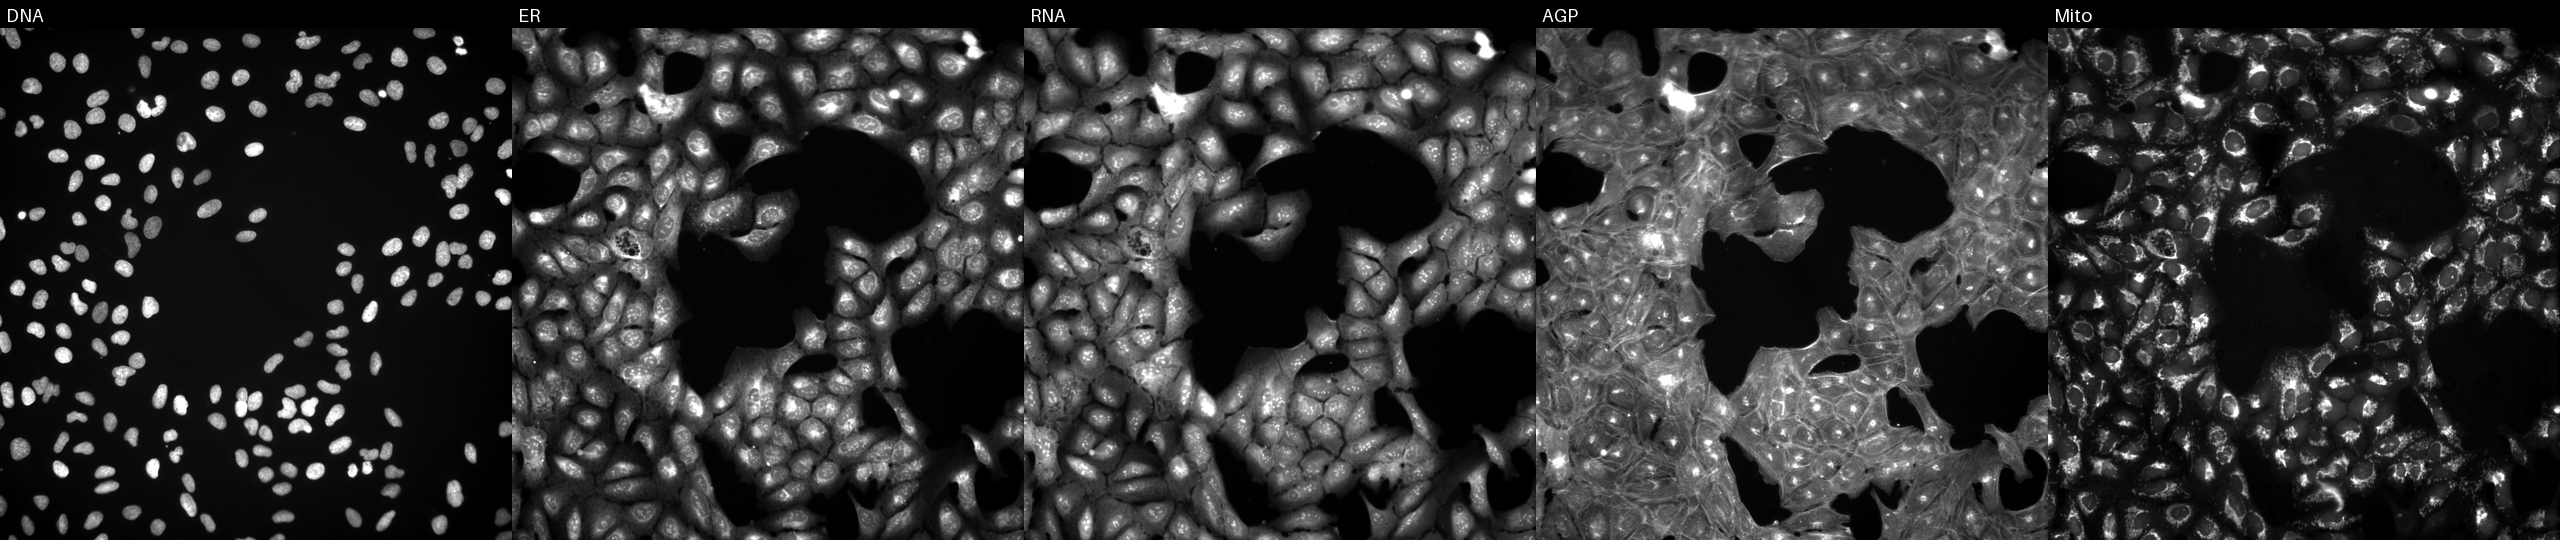
JUMP Cell Painting — TARGET2 plate. U2OS cells exposed to a small-molecule compound (InChIKey DXZRBHUCOHBAHP-UHFFFAOYSA-N). Channels (left→right): DNA (nuclei); ER (endoplasmic reticulum); RNA (nucleoli and cytoplasmic RNA); AGP (actin cytoskeleton, Golgi, and plasma membrane); Mito (mitochondria).